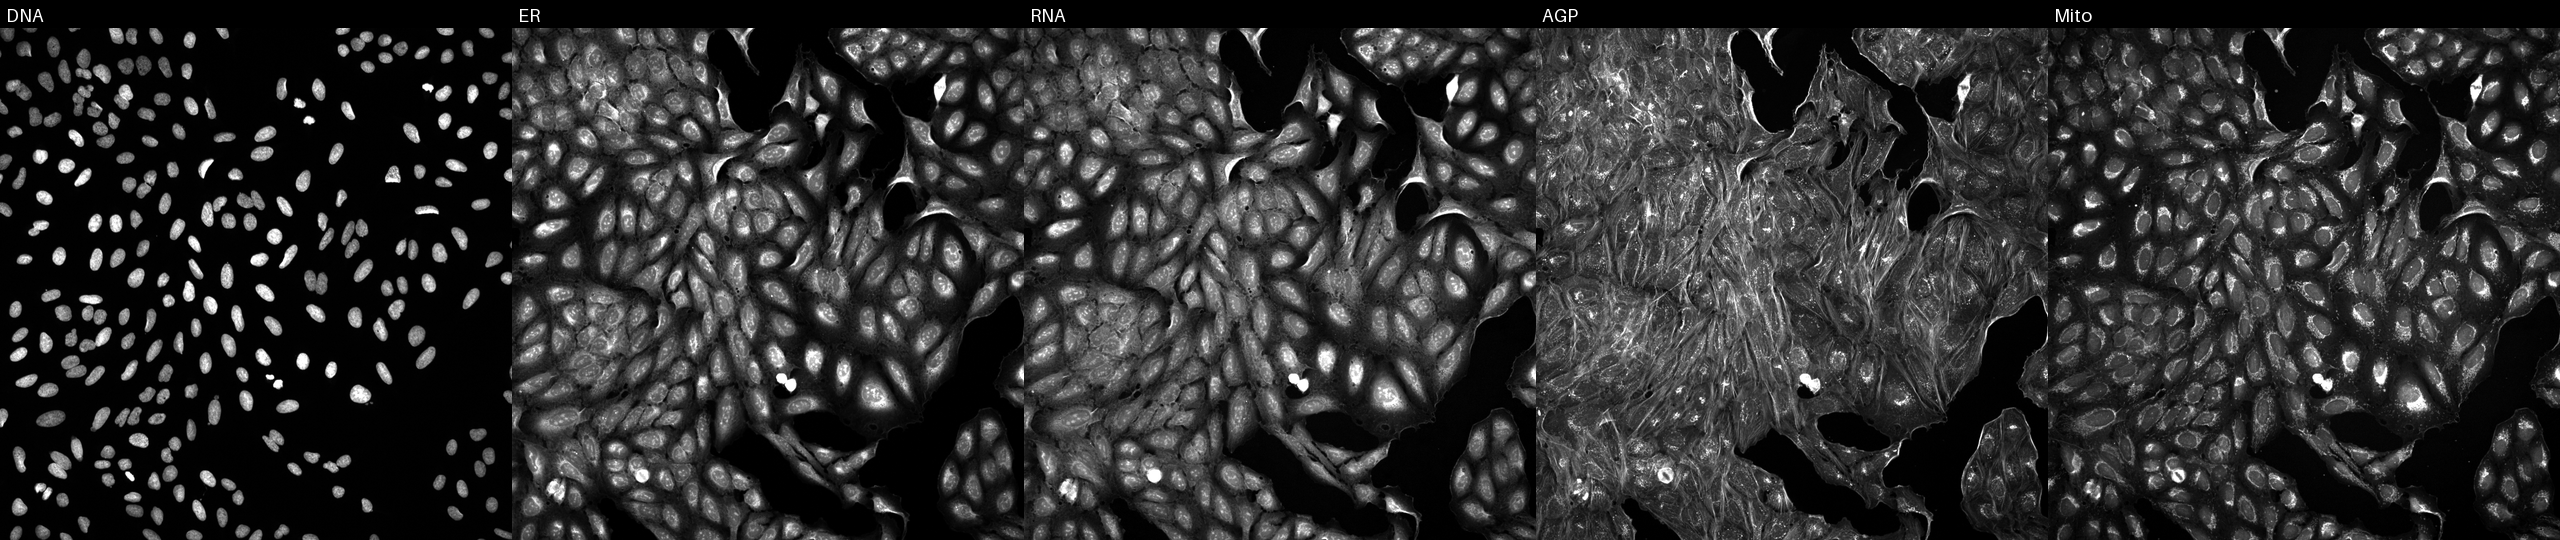
Channels (left→right): DNA (nuclei); ER (endoplasmic reticulum); RNA (nucleoli and cytoplasmic RNA); AGP (actin cytoskeleton, Golgi, and plasma membrane); Mito (mitochondria). U2OS osteosarcoma cells treated with a small-molecule compound (InChIKey YULUCECVQOCQFQ-UHFFFAOYSA-N) (JUMP id JCP2022_110929). Cell Painting assay, JUMP-CP dataset. Source 5, plate ACPJUM032, well I14.